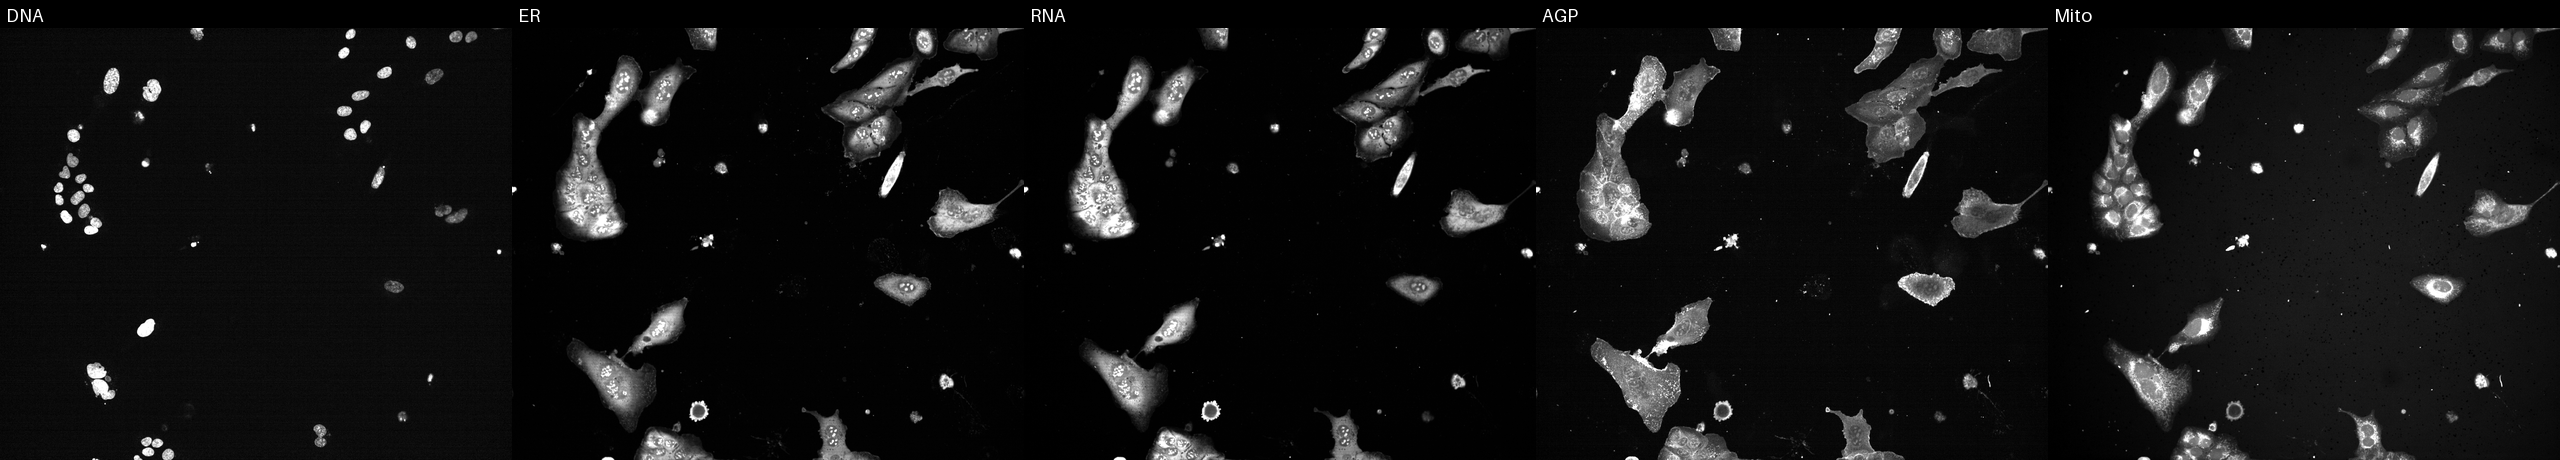
From left to right: DNA (nuclei); ER (endoplasmic reticulum); RNA (nucleoli and cytoplasmic RNA); AGP (actin cytoskeleton, Golgi, and plasma membrane); Mito (mitochondria). U2OS osteosarcoma cells with PLK1 knocked out by CRISPR (positive control). Cell Painting assay, JUMP-CP dataset. Source 13, plate CP-CC9-R5-01, well B23.